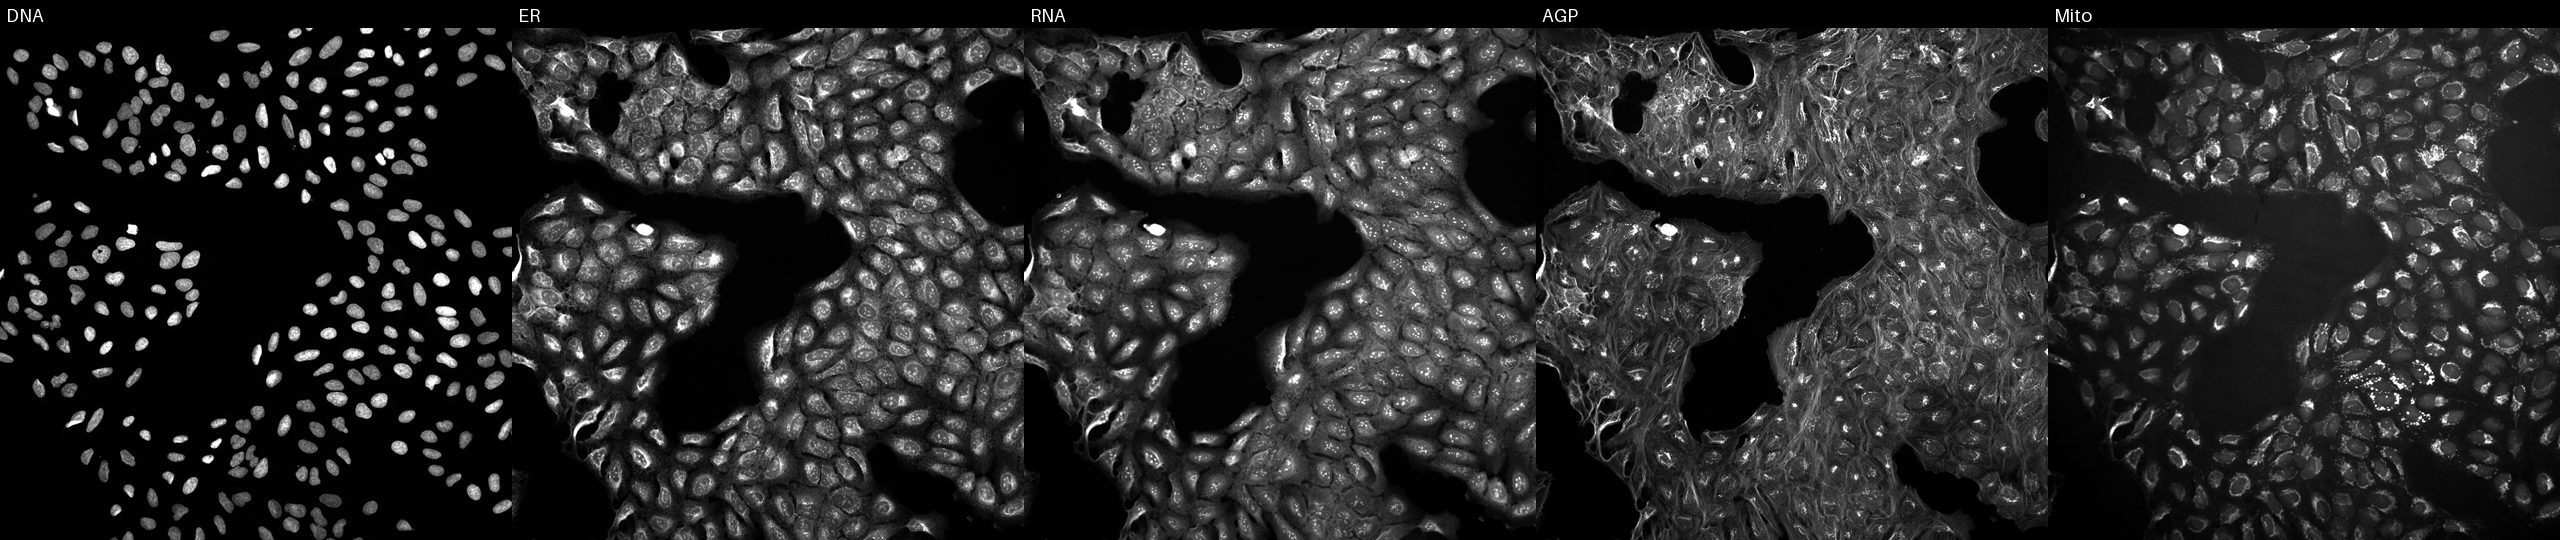
JUMP Cell Painting — COMPOUND plate. U2OS cells treated with aloxistatin (positive-control compound) (JUMP id JCP2022_085227). From left to right: Hoechst 33342, concanavalin A, SYTO 14, phalloidin and WGA, MitoTracker.